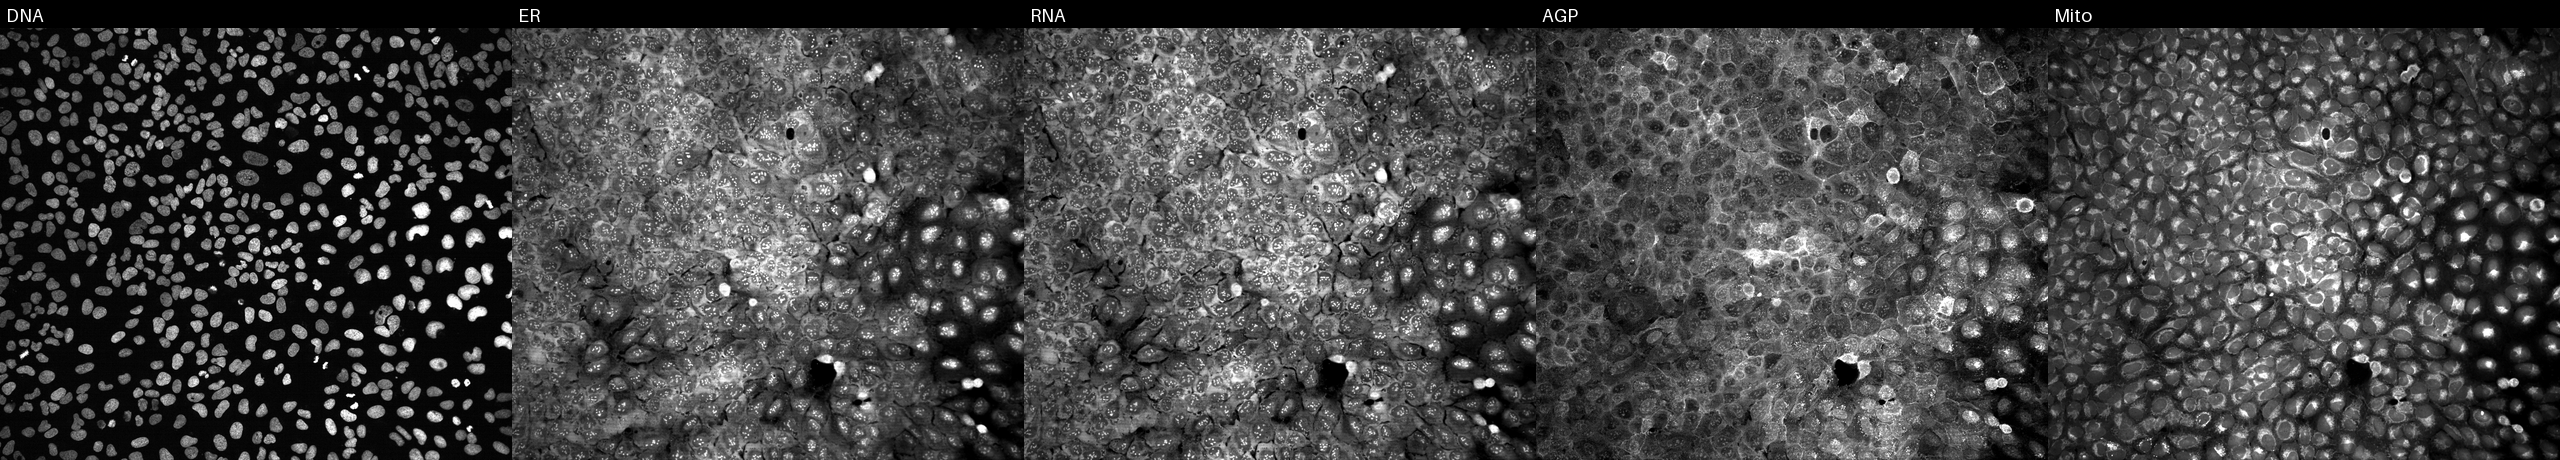
Five-channel Cell Painting image of U2OS cells with CD3G knocked out by CRISPR (JUMP id JCP2022_801158). From left to right: DNA (nuclei); ER (endoplasmic reticulum); RNA (nucleoli and cytoplasmic RNA); AGP (actin cytoskeleton, Golgi, and plasma membrane); Mito (mitochondria).